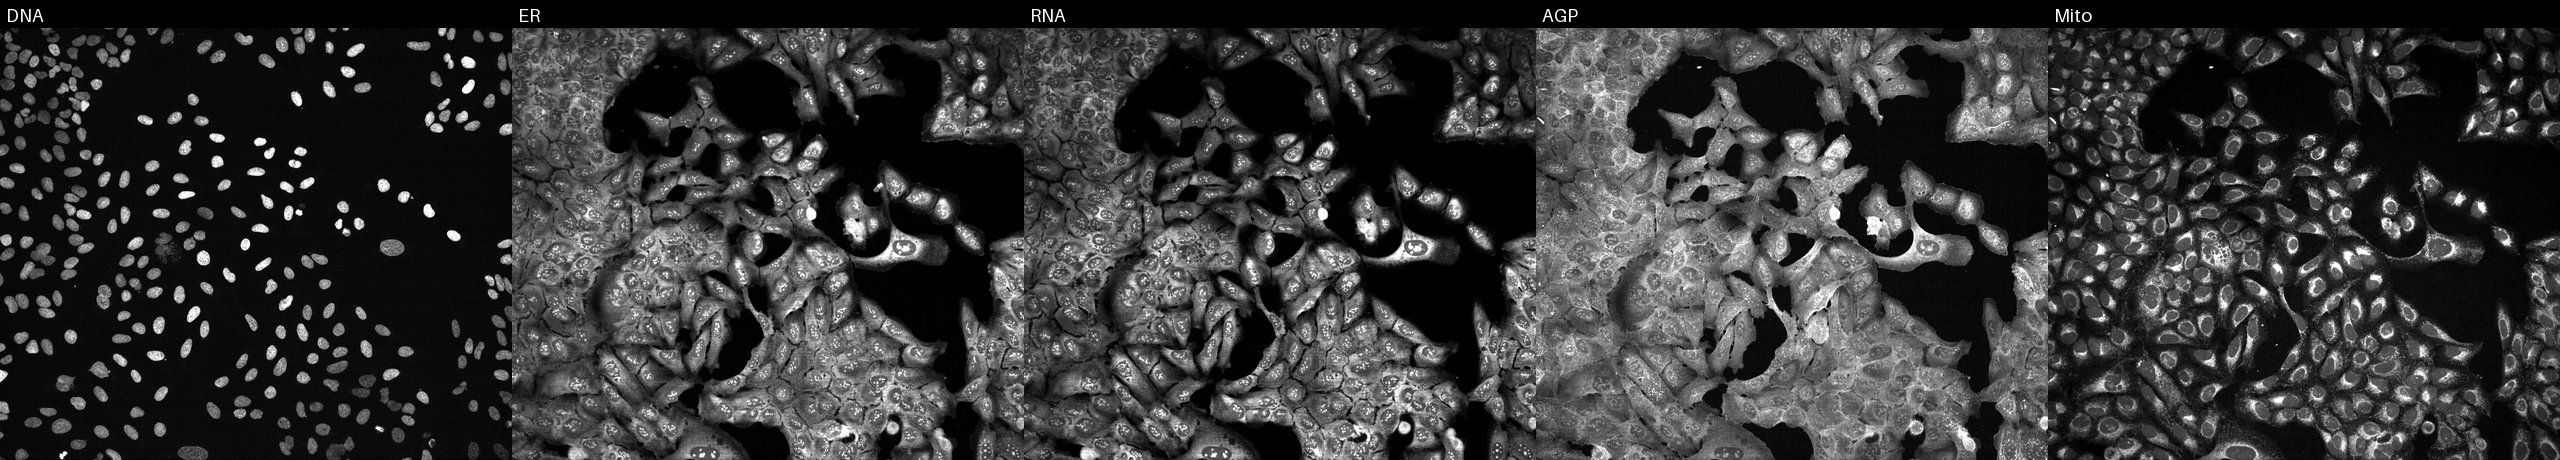
JUMP Cell Painting — CRISPR plate. U2OS cells with ARG2 knocked out by CRISPR. From left to right: DNA, ER, RNA, AGP, and Mito.